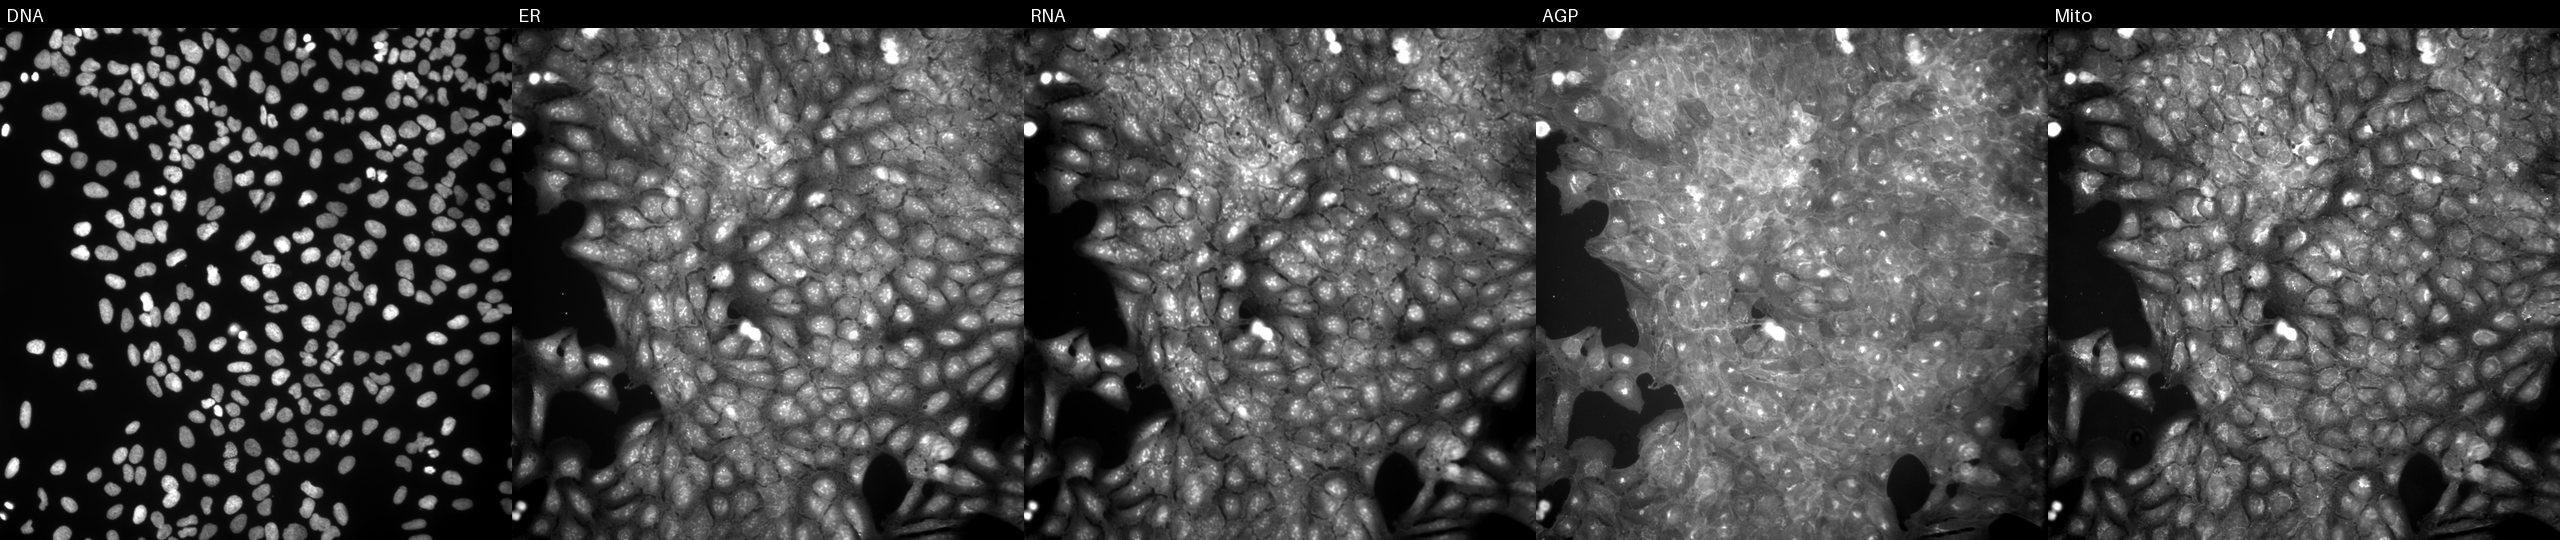
JUMP Cell Painting — COMPOUND plate. U2OS cells perturbed with a small-molecule compound (InChIKey RZWVBSYMPVCZNJ-UHFFFAOYSA-N). Panels show, left to right, DNA (nuclei); ER (endoplasmic reticulum); RNA (nucleoli and cytoplasmic RNA); AGP (actin cytoskeleton, Golgi, and plasma membrane); Mito (mitochondria).